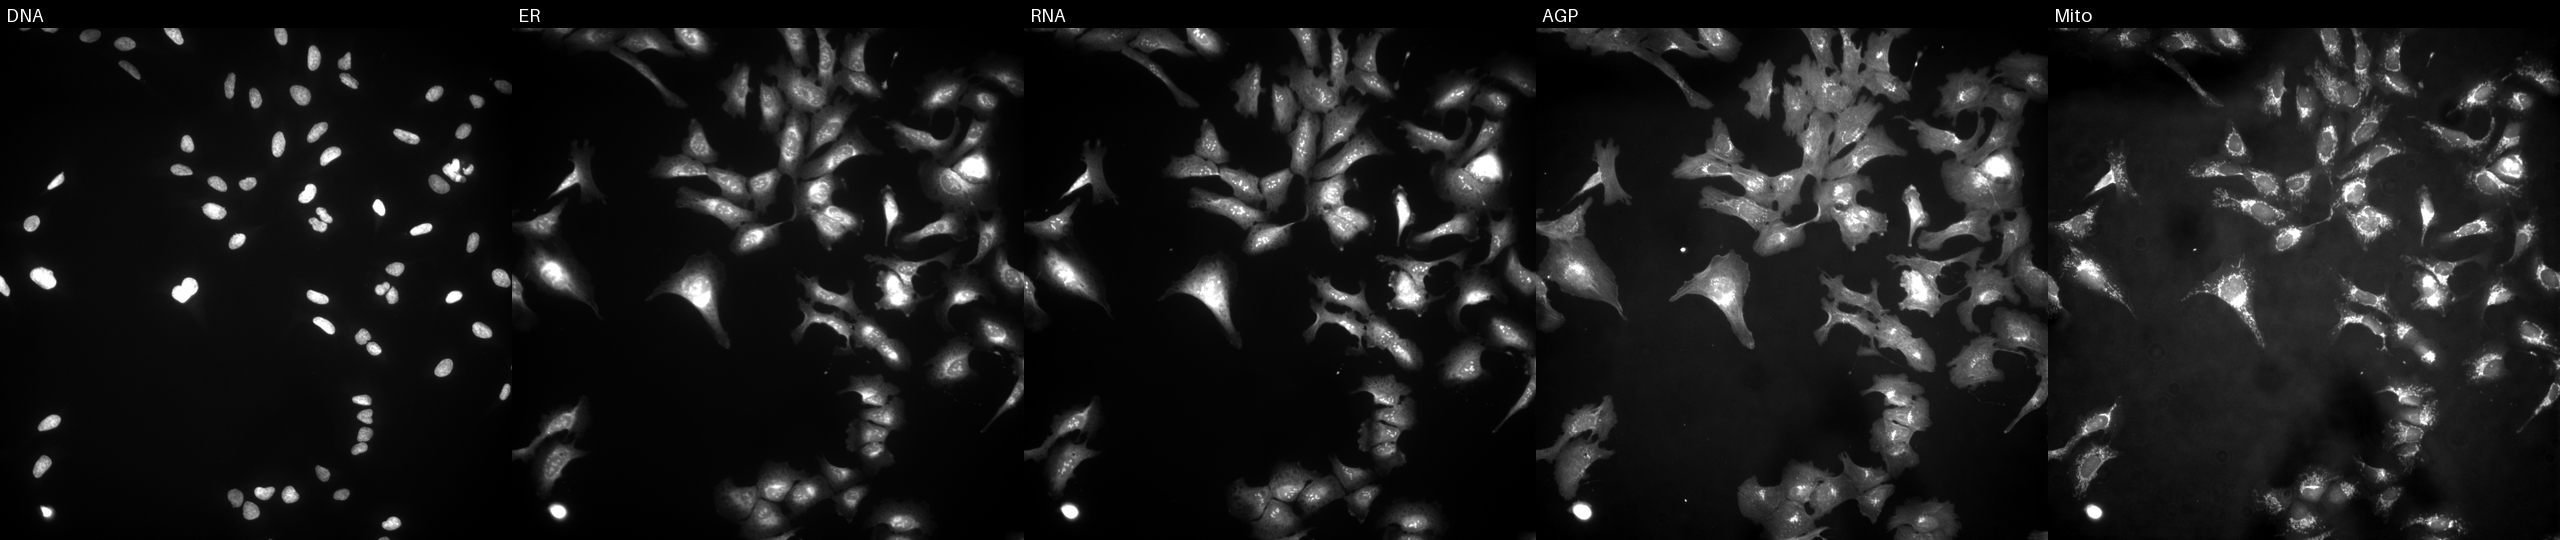
JUMP Cell Painting — ORF plate. U2OS cells with AGFG2 overexpressed (ORF) (JUMP id JCP2022_905989). Channels (left→right): DNA (nuclei); ER (endoplasmic reticulum); RNA (nucleoli and cytoplasmic RNA); AGP (actin cytoskeleton, Golgi, and plasma membrane); Mito (mitochondria). Source 4, plate BR00123506, well N03.